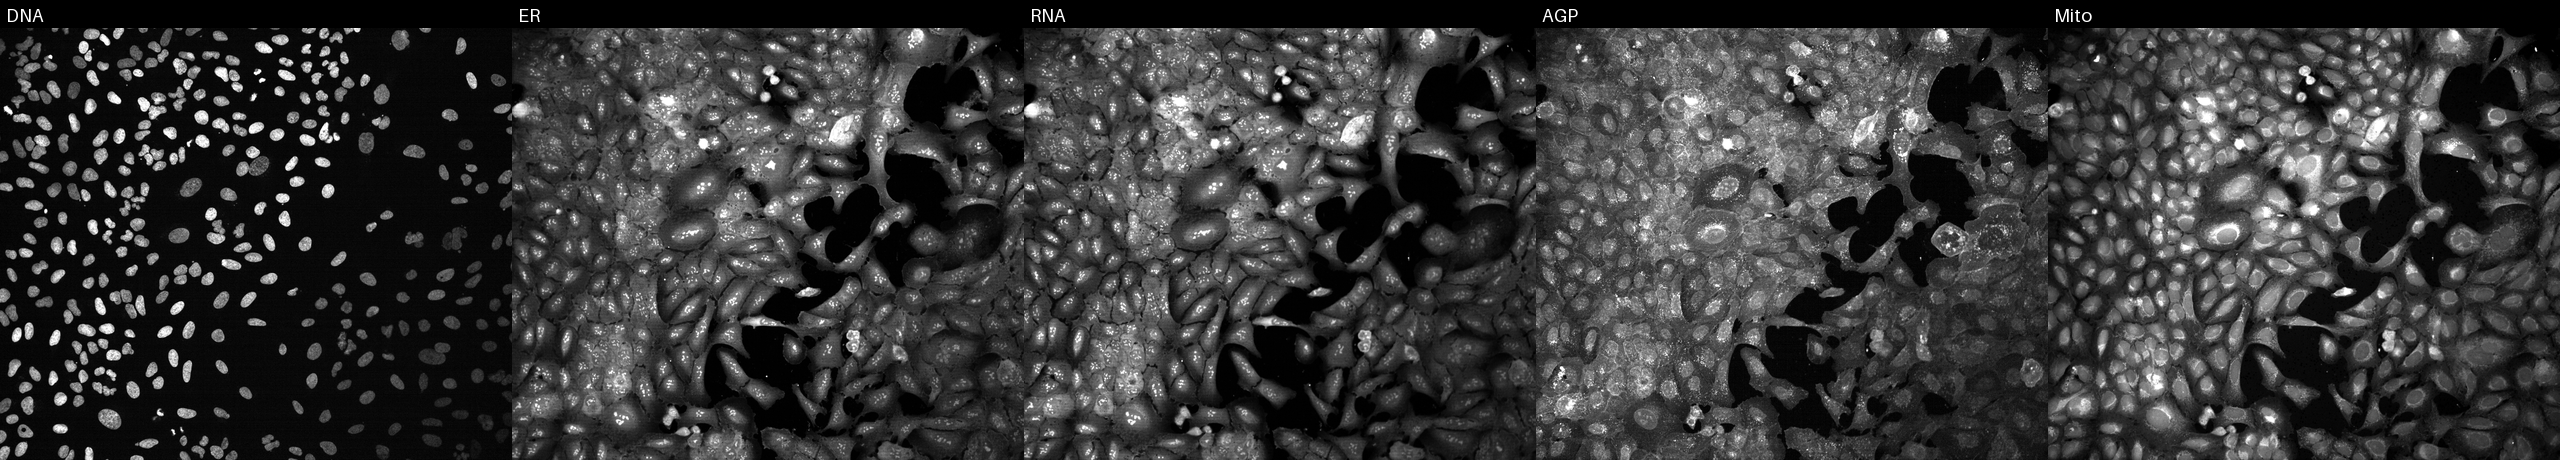
High-content fluorescence microscopy (Cell Painting). Cell line: U2OS. Perturbation: CRISPR-edited to disrupt BAX. From left to right: DNA (nuclei); ER (endoplasmic reticulum); RNA (nucleoli and cytoplasmic RNA); AGP (actin cytoskeleton, Golgi, and plasma membrane); Mito (mitochondria). Source 13, plate CP-CC9-R1-01, well J21.